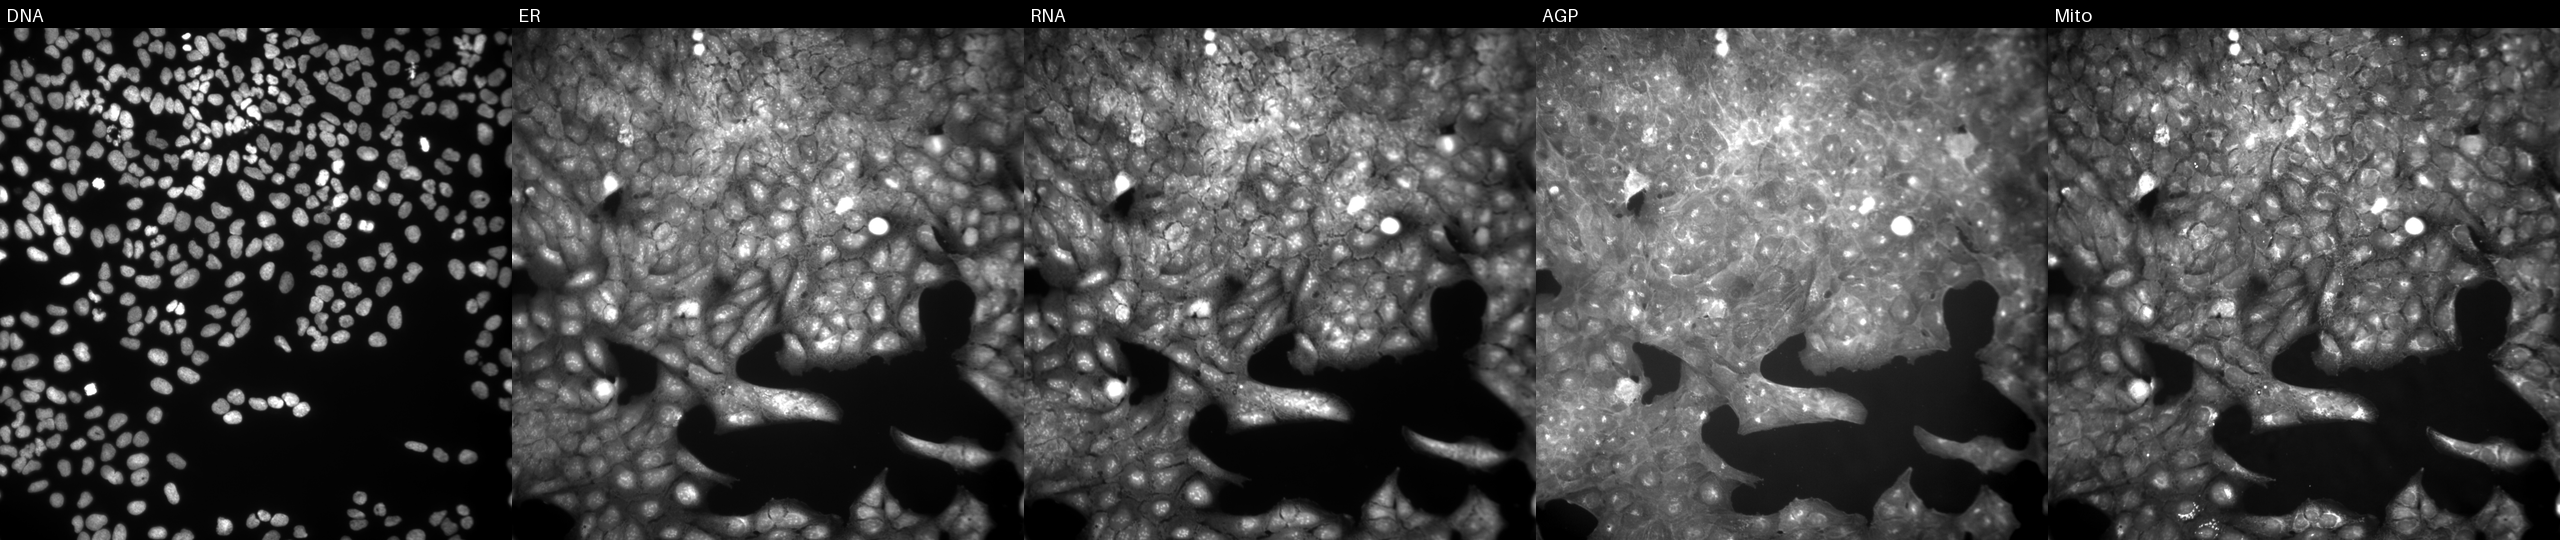
Five-channel Cell Painting image of U2OS cells exposed to DMSO alone as a negative control (JUMP id JCP2022_033924). The five panels, left to right, show Hoechst 33342, concanavalin A, SYTO 14, phalloidin and WGA, MitoTracker. Source 9, plate GR00003381, well H47.